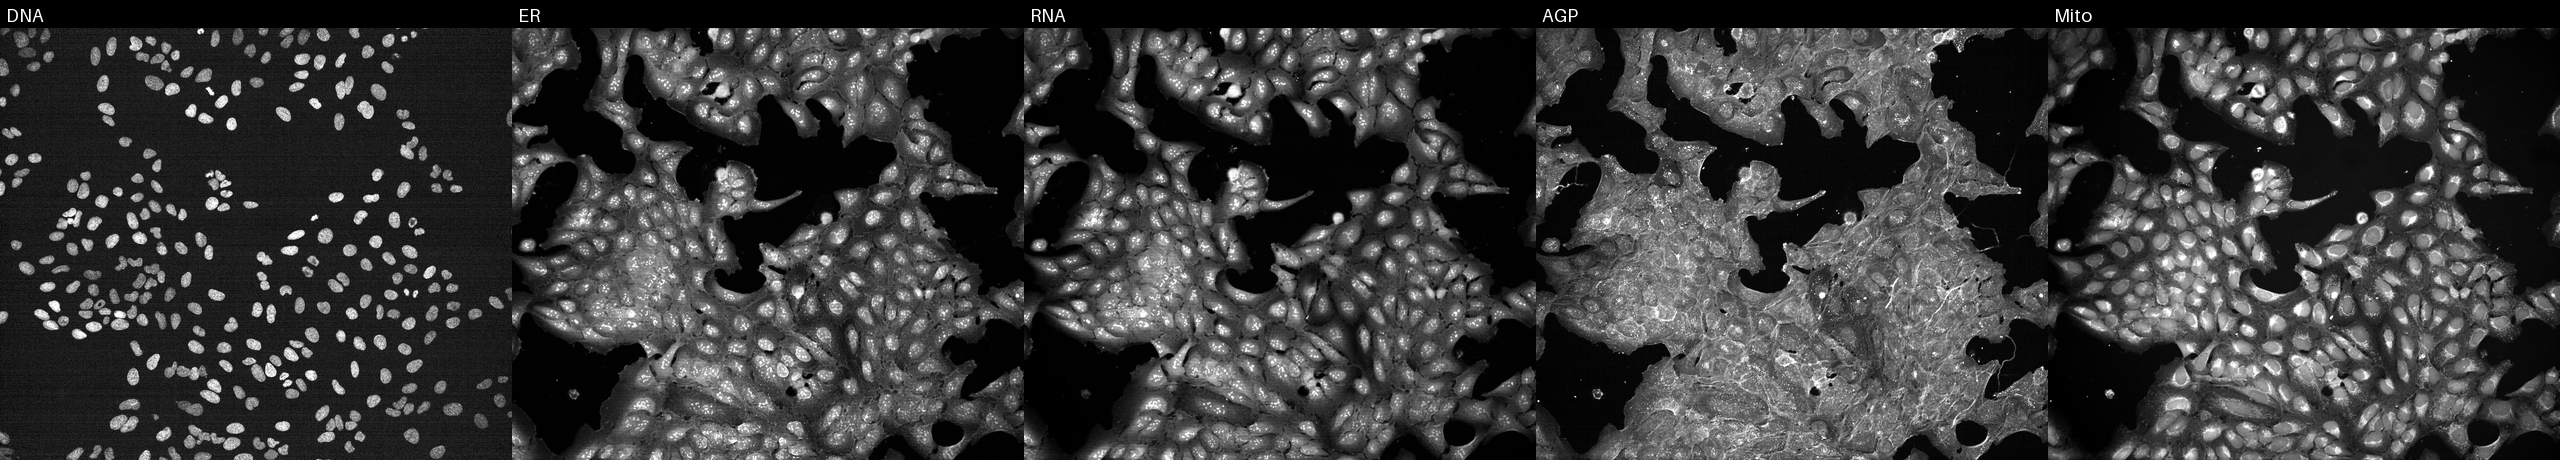
Channels (left→right): DNA (nuclei); ER (endoplasmic reticulum); RNA (nucleoli and cytoplasmic RNA); AGP (actin cytoskeleton, Golgi, and plasma membrane); Mito (mitochondria). U2OS osteosarcoma cells perturbed with a small-molecule compound [SMILES: OCC1OC(n2cnc3c(=NC4CCCC4)[nH]cnc32)C(O)C1O] (JUMP id JCP2022_084963). Cell Painting assay, JUMP-CP dataset.